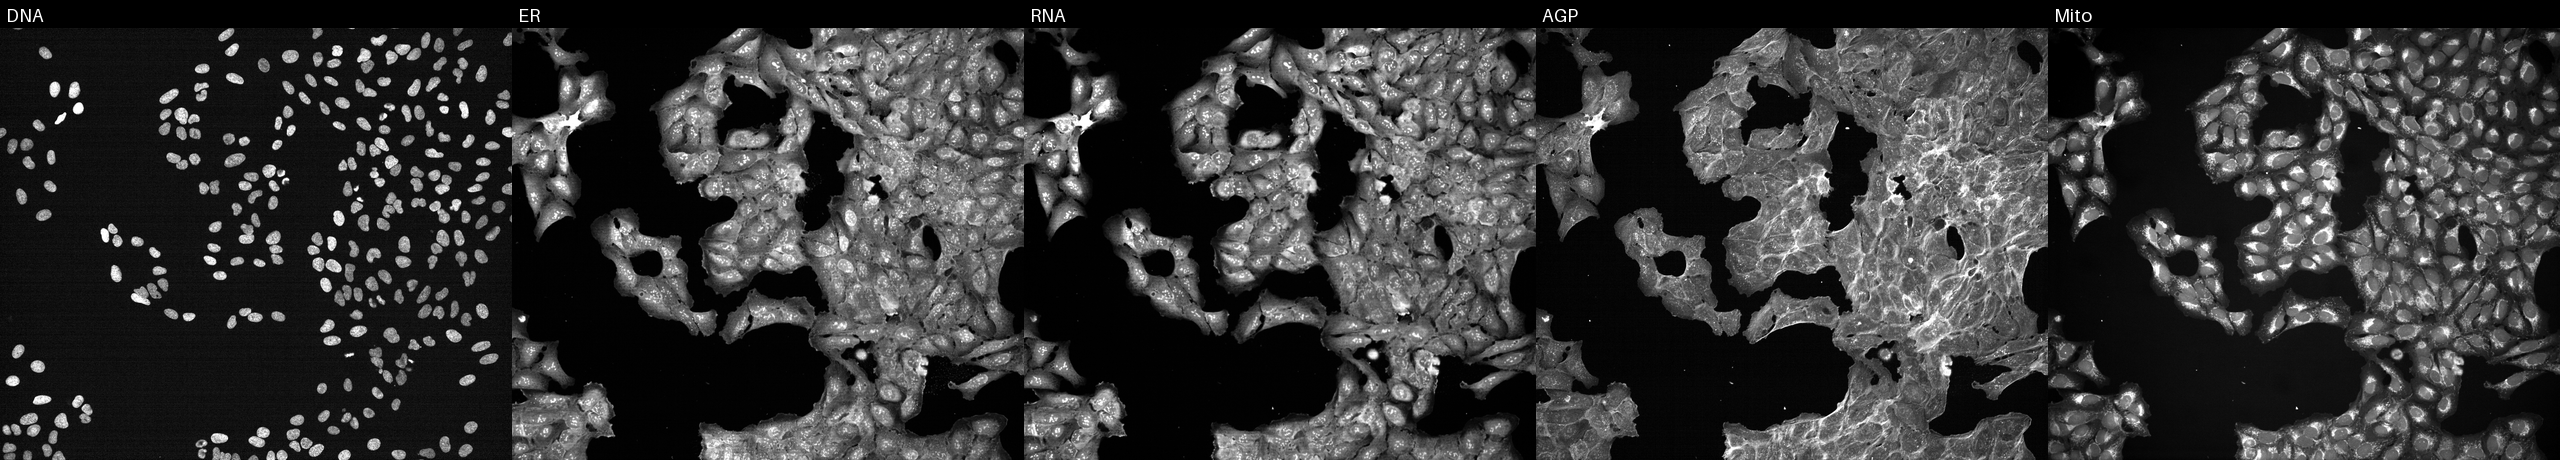
From left to right: Hoechst 33342, concanavalin A, SYTO 14, phalloidin and WGA, MitoTracker. U2OS osteosarcoma cells treated with DMSO vehicle only (negative control). Cell Painting assay, JUMP-CP dataset.